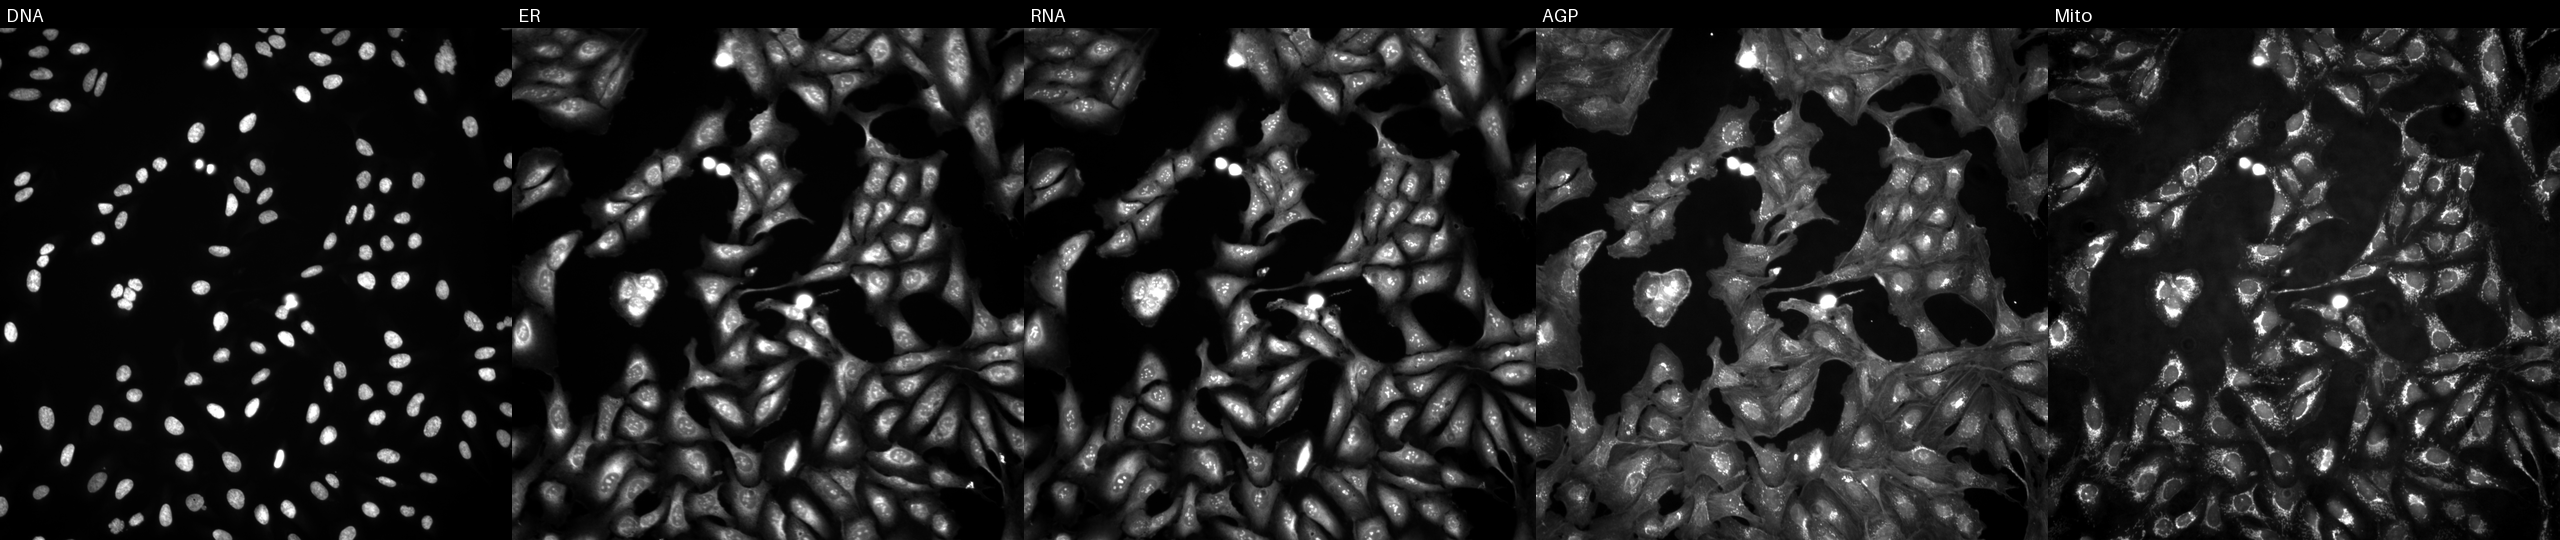
U2OS cells, Cell Painting assay, in an empty control well (no perturbation). Channels (left→right): DNA (nuclei); ER (endoplasmic reticulum); RNA (nucleoli and cytoplasmic RNA); AGP (actin cytoskeleton, Golgi, and plasma membrane); Mito (mitochondria). Each panel is percentile-stretched 16-bit fluorescence.